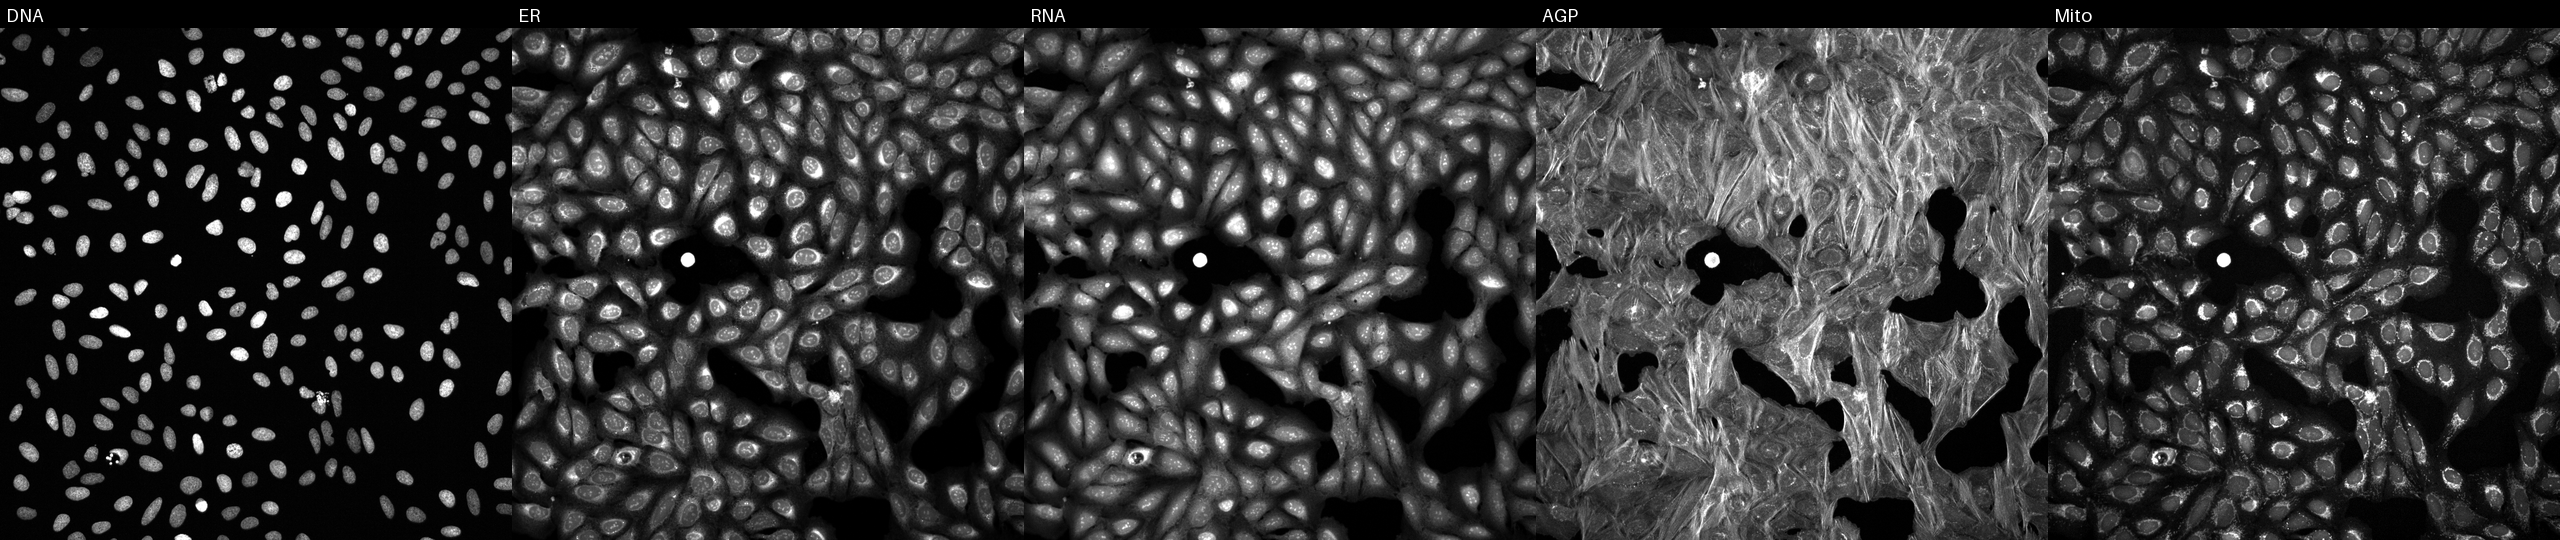
JUMP Cell Painting — TARGET2 plate. U2OS cells perturbed with a small-molecule compound. Channels (left→right): Hoechst 33342, concanavalin A, SYTO 14, phalloidin and WGA, MitoTracker.